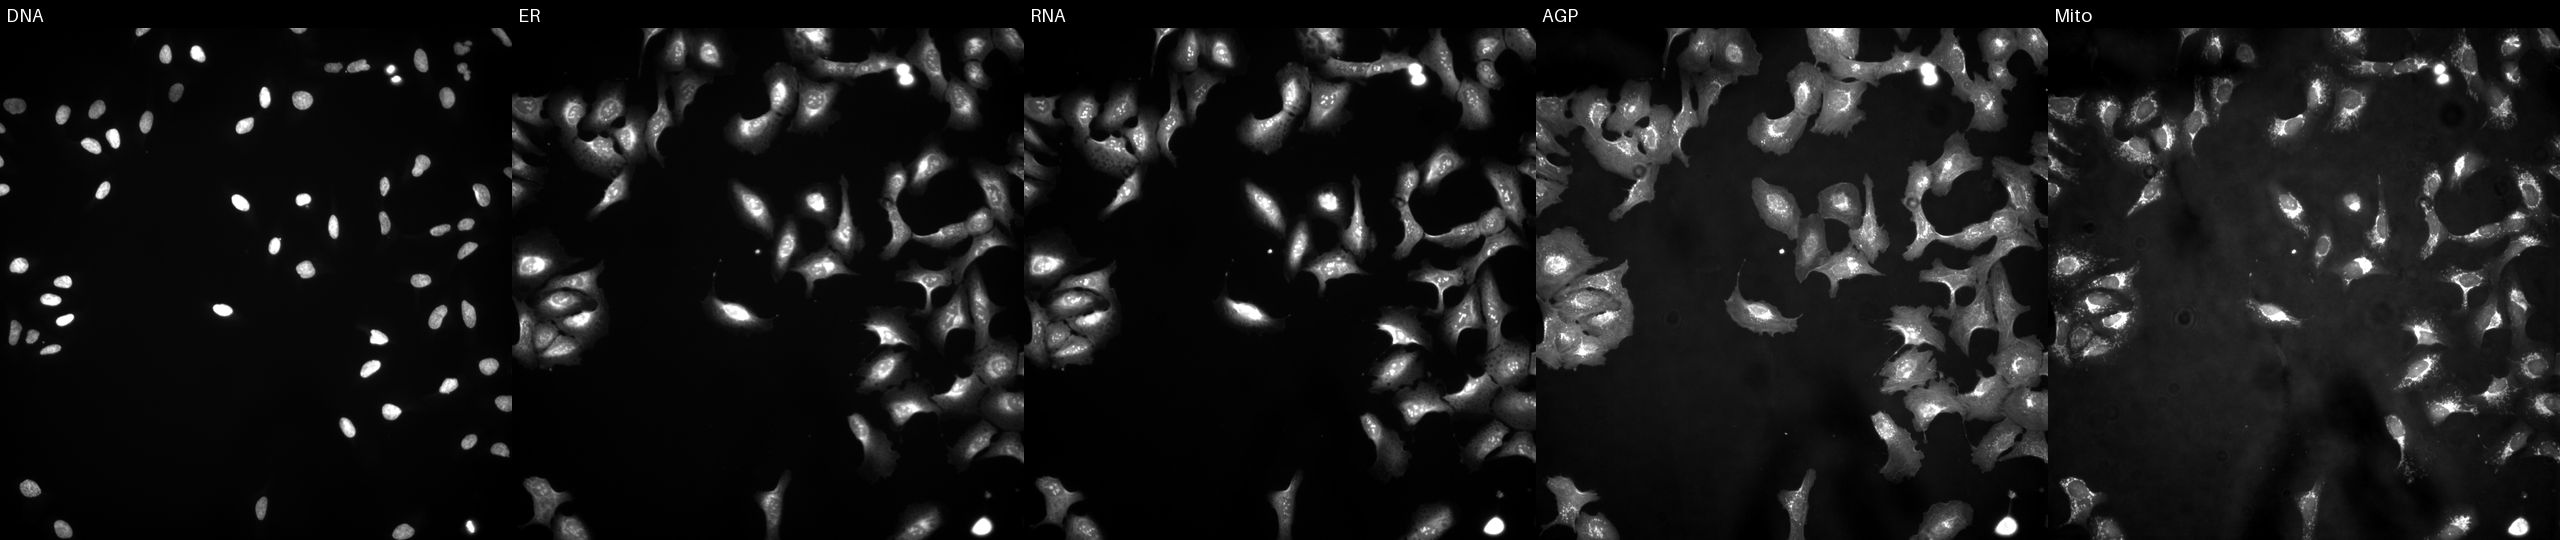
This image strip shows the five Cell Painting channels for a single field of U2OS cells transduced with an ORF construct for CFAP52. Panels show, left to right, Hoechst 33342, concanavalin A, SYTO 14, phalloidin and WGA, MitoTracker.